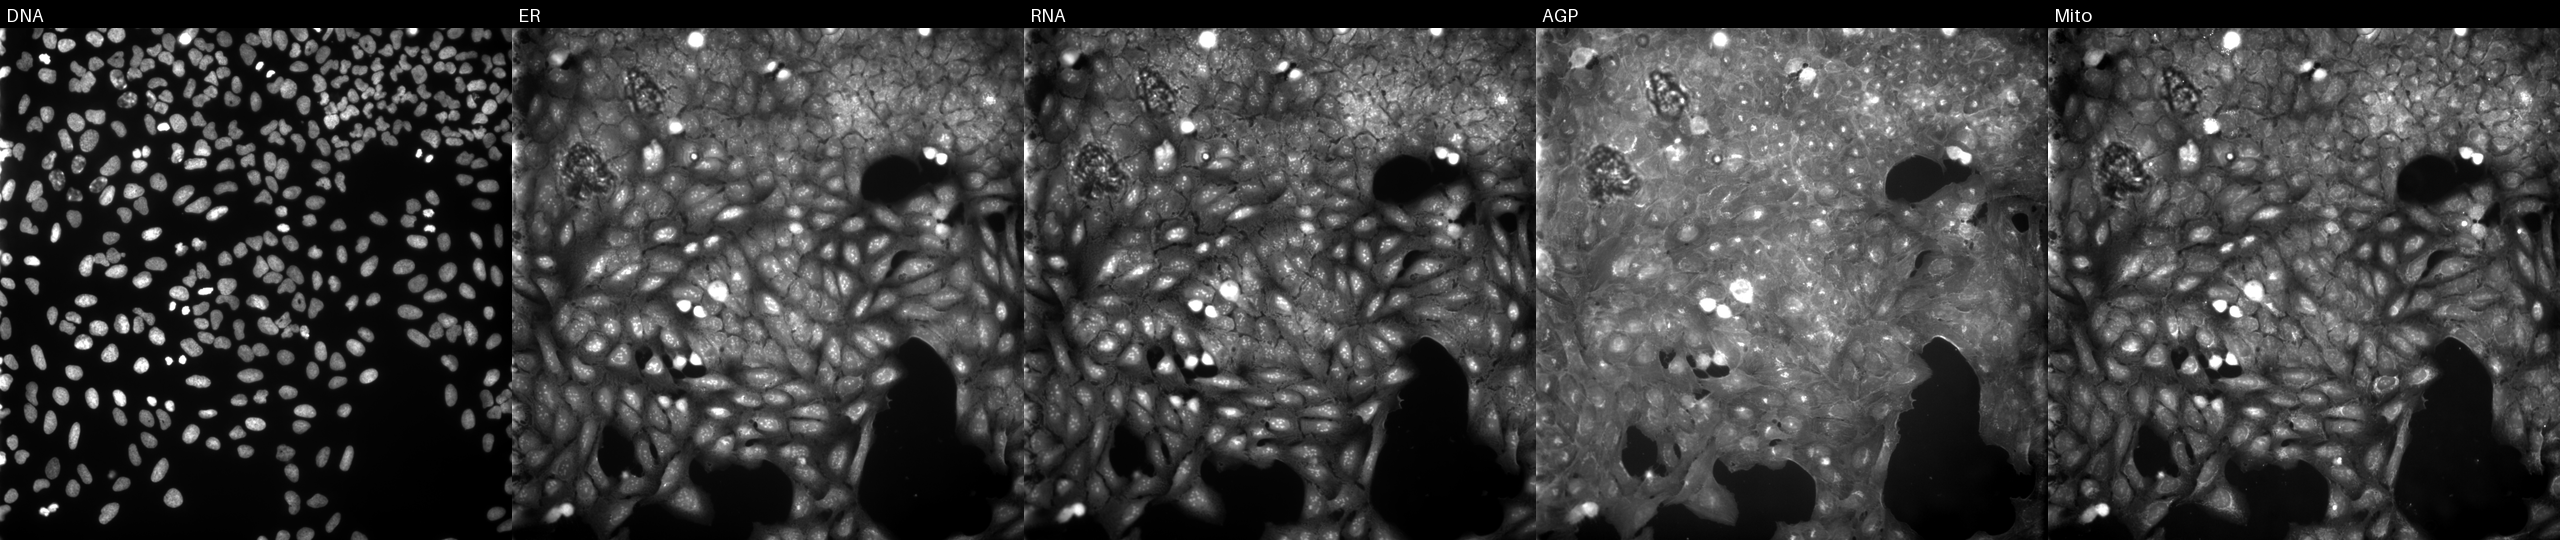
Five-channel Cell Painting image of U2OS cells exposed to a small-molecule compound (InChIKey WZVQUBOPPTZFOD-UHFFFAOYSA-N). The five panels, left to right, show Hoechst 33342, concanavalin A, SYTO 14, phalloidin and WGA, MitoTracker.